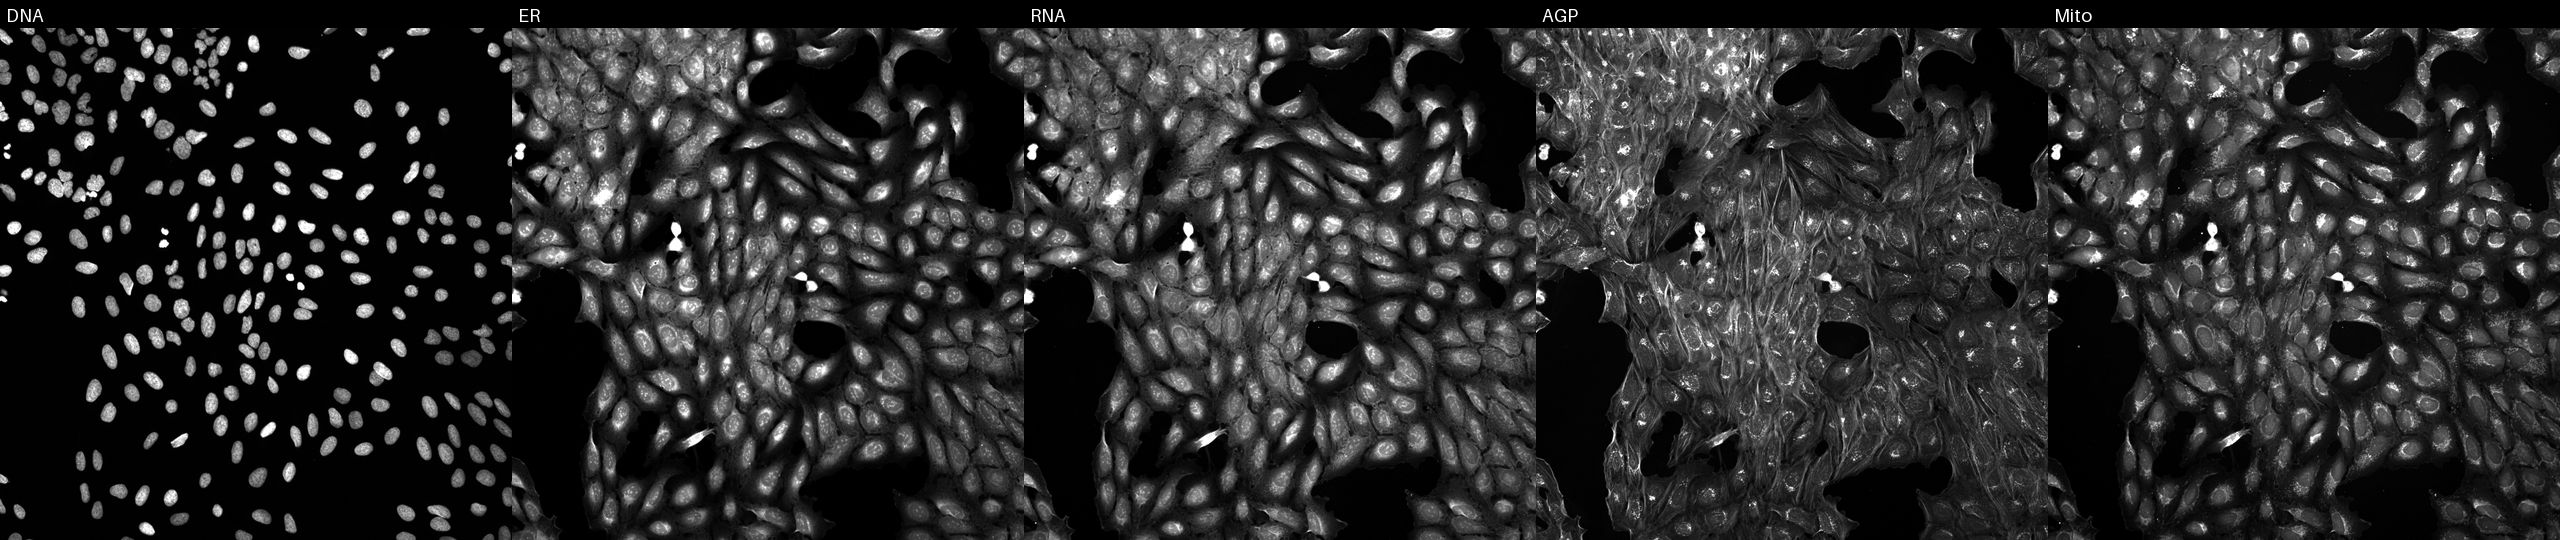
JUMP Cell Painting — COMPOUND plate. U2OS cells treated with a small-molecule compound (InChIKey XOPVYDNQXVDTHQ-UHFFFAOYSA-N). Panels show, left to right, DNA, ER, RNA, AGP, and Mito. Source 5, plate APTJUM105, well C04.